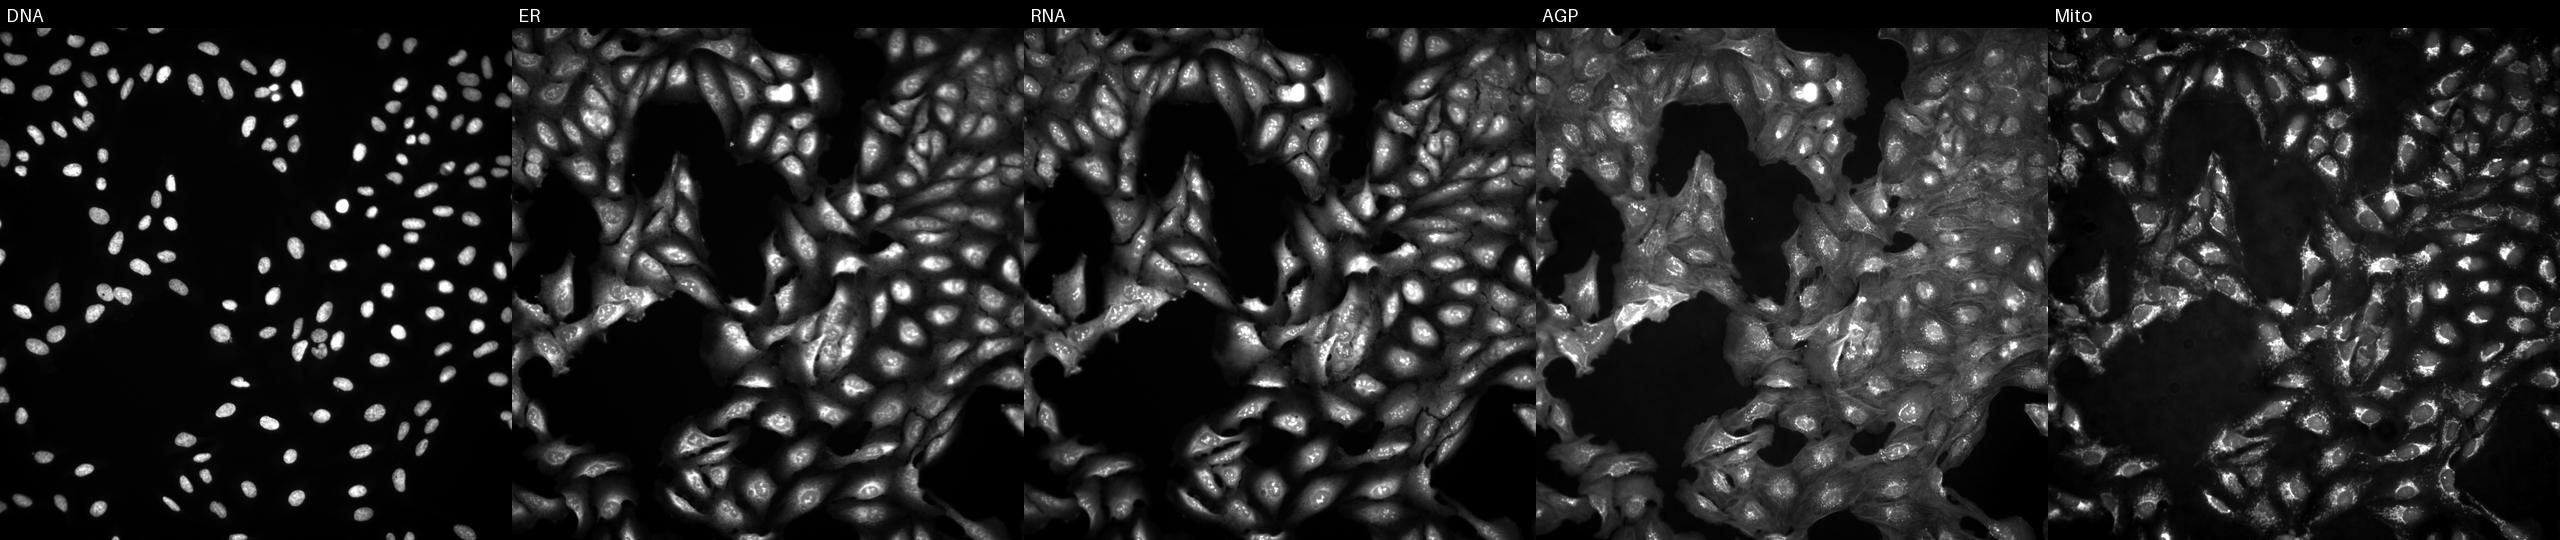
U2OS cells, Cell Painting assay, untreated (empty-well control). The five panels, left to right, show DNA, ER, RNA, AGP, and Mito. Each panel is percentile-stretched 16-bit fluorescence.